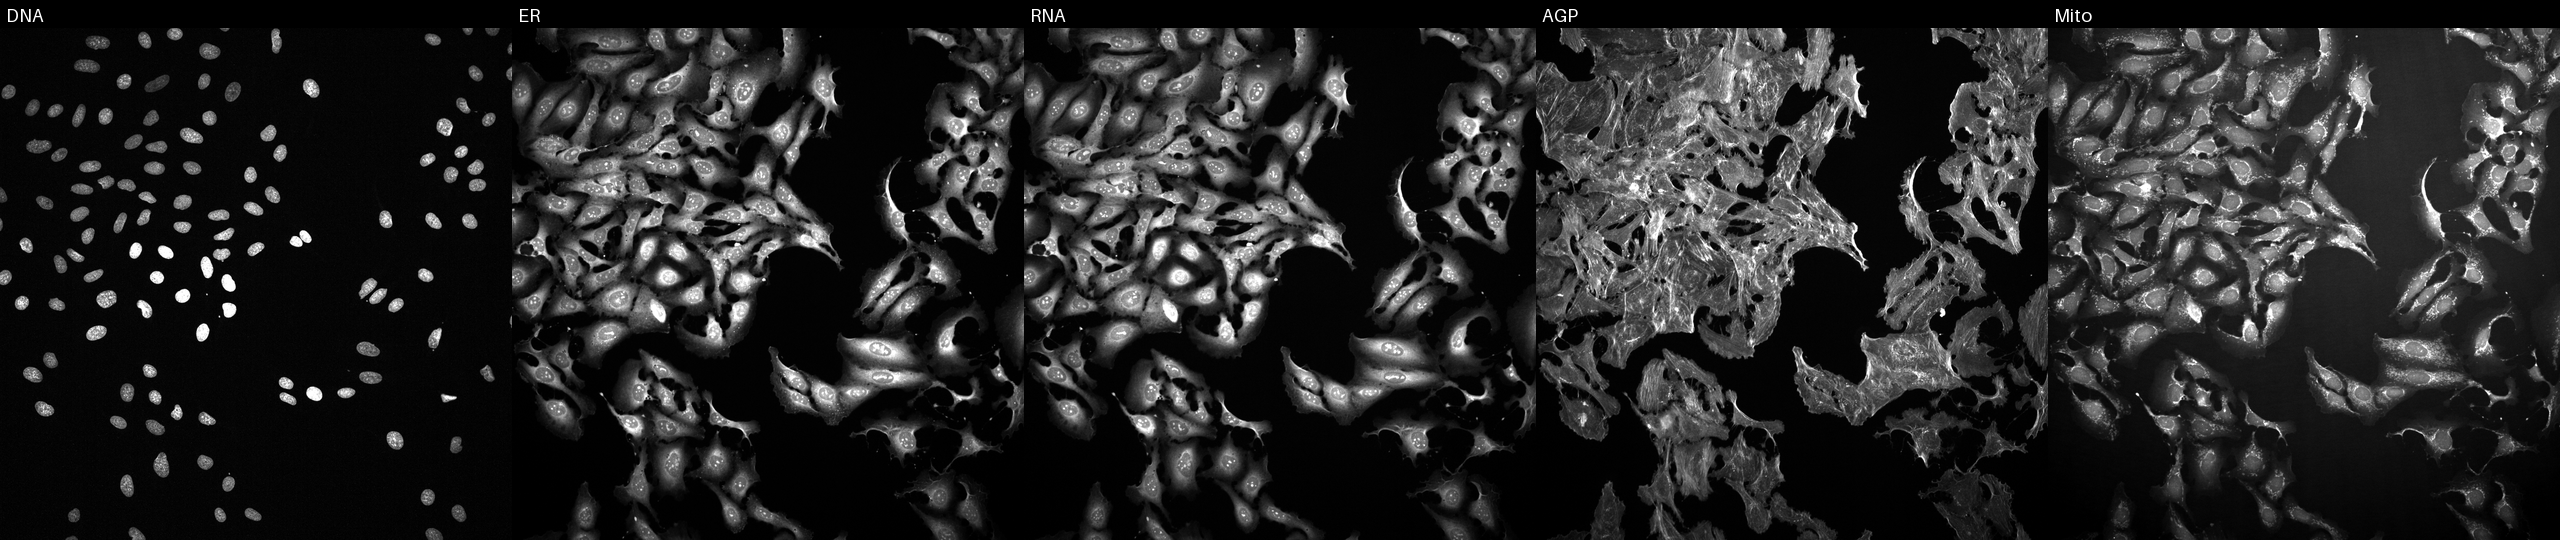
This image strip shows the five Cell Painting channels for a single field of U2OS cells treated with FK-866 (positive-control compound) (JUMP id JCP2022_046054). Channels (left→right): Hoechst 33342, concanavalin A, SYTO 14, phalloidin and WGA, MitoTracker. Source 2, plate 1053597936, well D19.